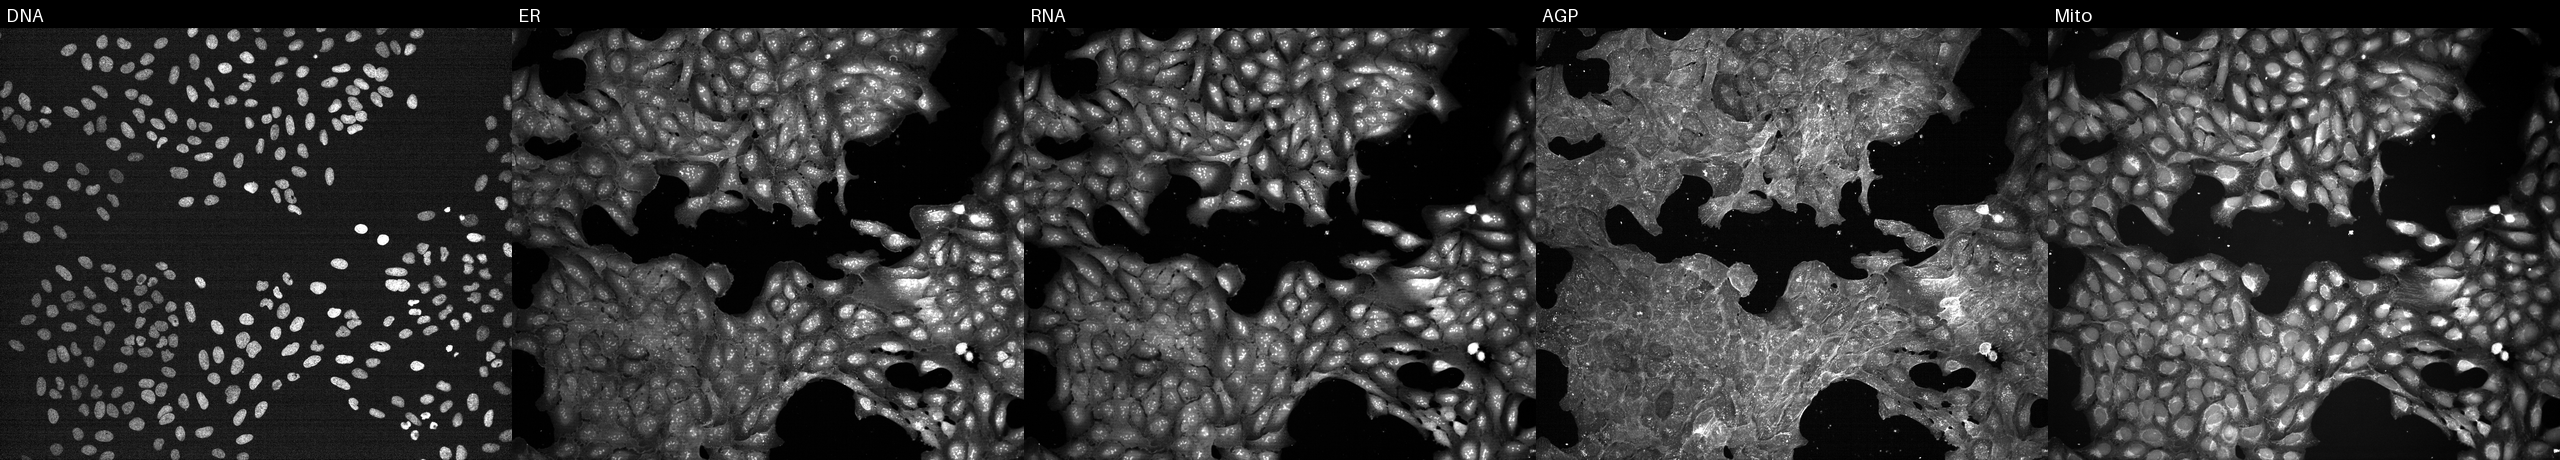
This image strip shows the five Cell Painting channels for a single field of U2OS cells perturbed with a small-molecule compound. Channels (left→right): Hoechst 33342, concanavalin A, SYTO 14, phalloidin and WGA, MitoTracker. Source 7, plate CP1-SC1-25, well M02.